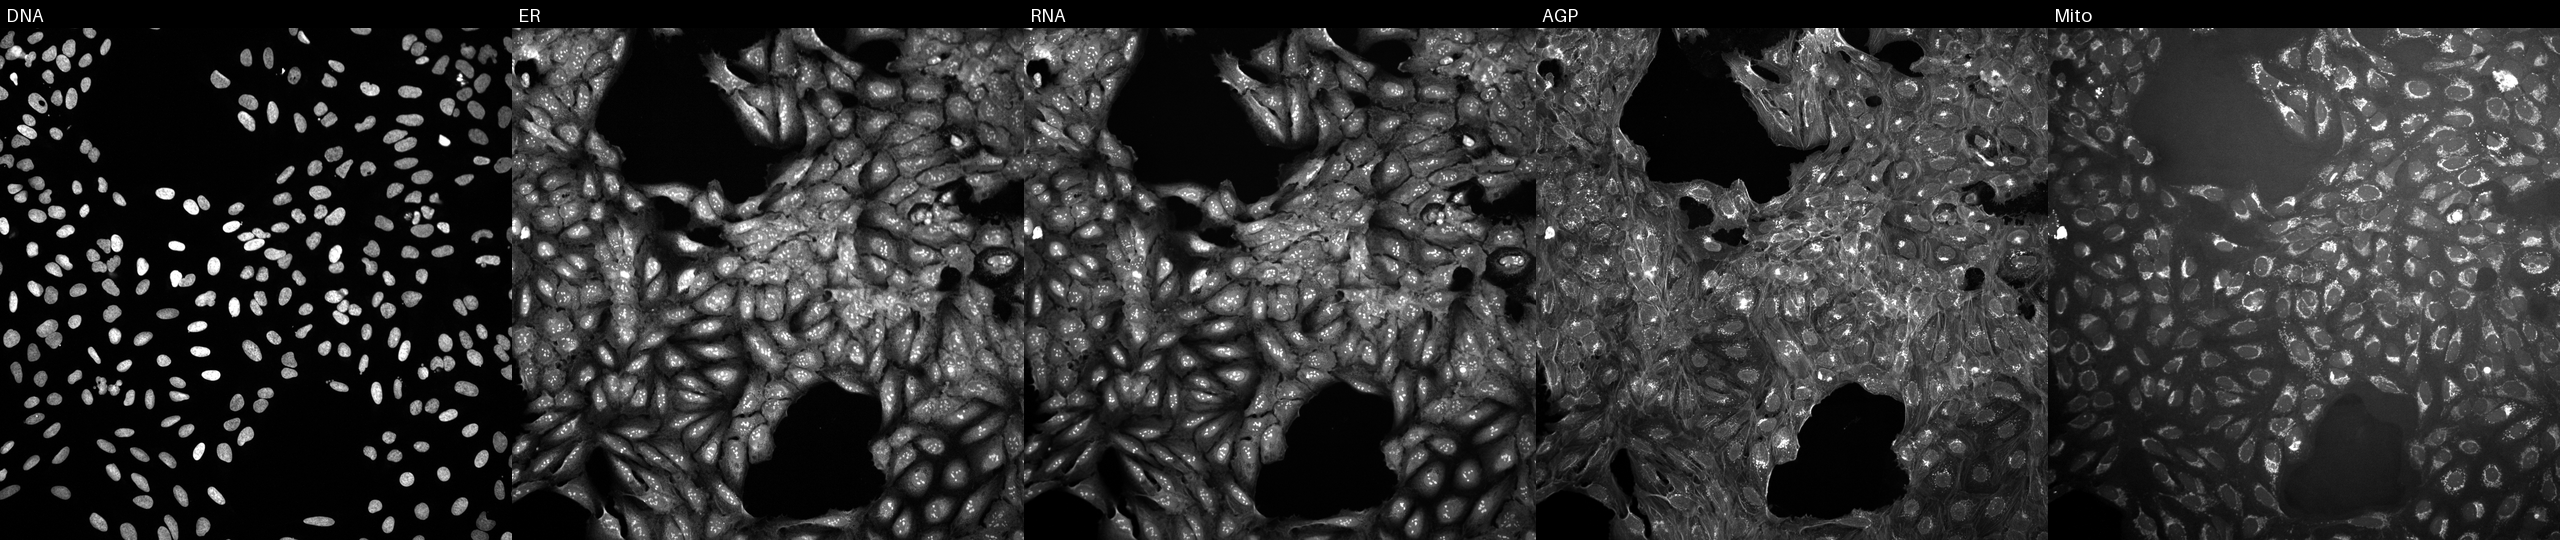
High-content fluorescence microscopy (Cell Painting). Cell line: U2OS. Perturbation: treated with a small-molecule compound (JUMP id JCP2022_097355). From left to right: Hoechst 33342, concanavalin A, SYTO 14, phalloidin and WGA, MitoTracker.